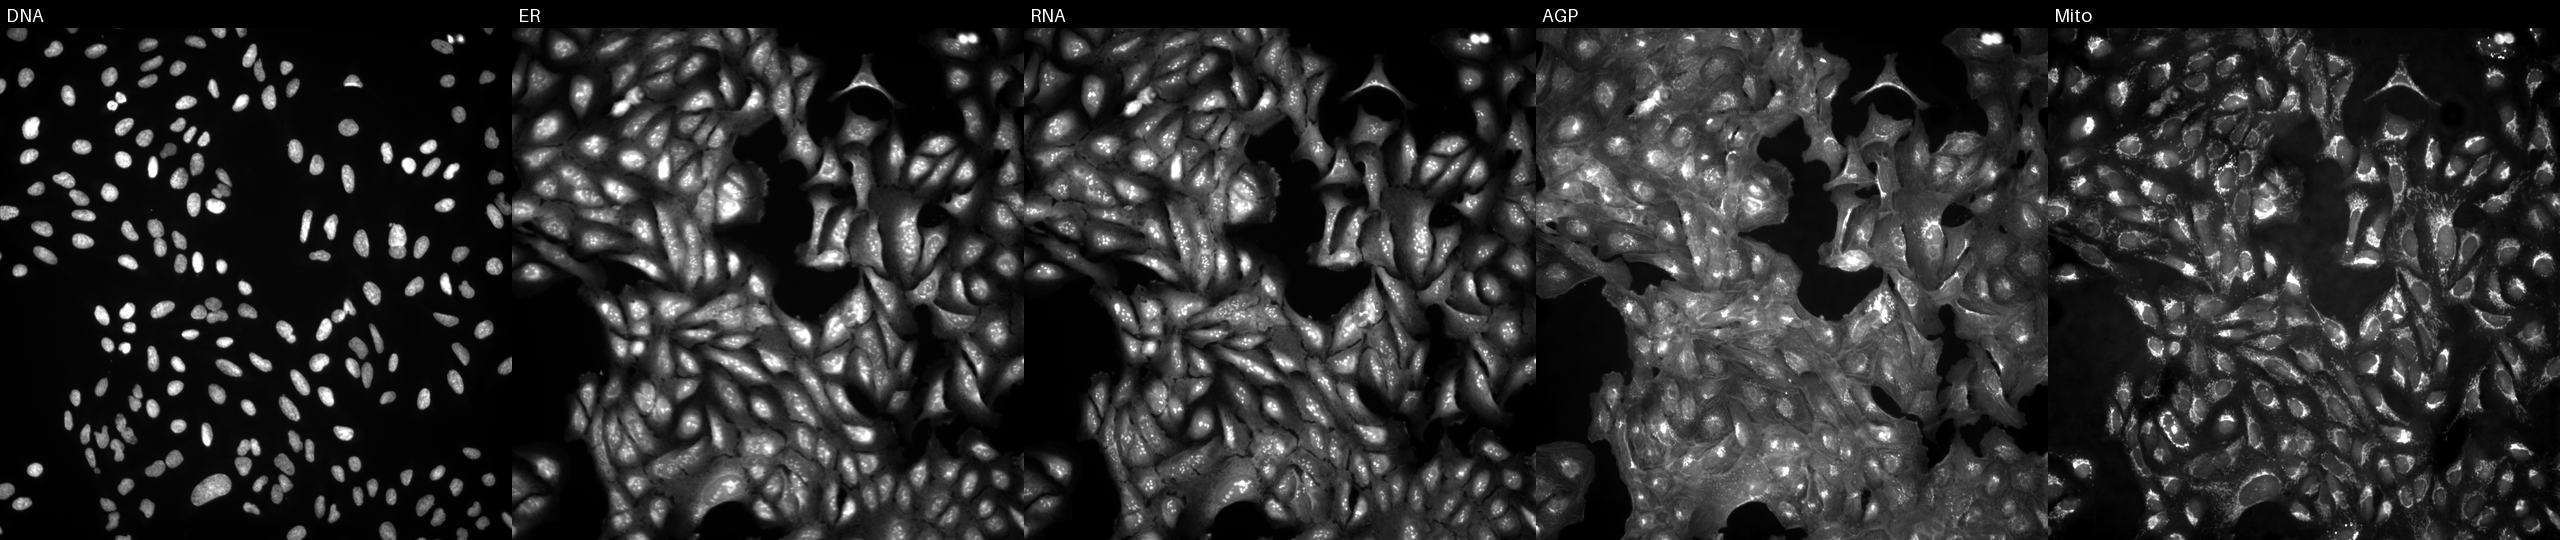
JUMP Cell Painting — ORF plate. U2OS cells in an empty control well (no perturbation). From left to right: DNA (nuclei); ER (endoplasmic reticulum); RNA (nucleoli and cytoplasmic RNA); AGP (actin cytoskeleton, Golgi, and plasma membrane); Mito (mitochondria). Source 4, plate BR00123946, well K05.